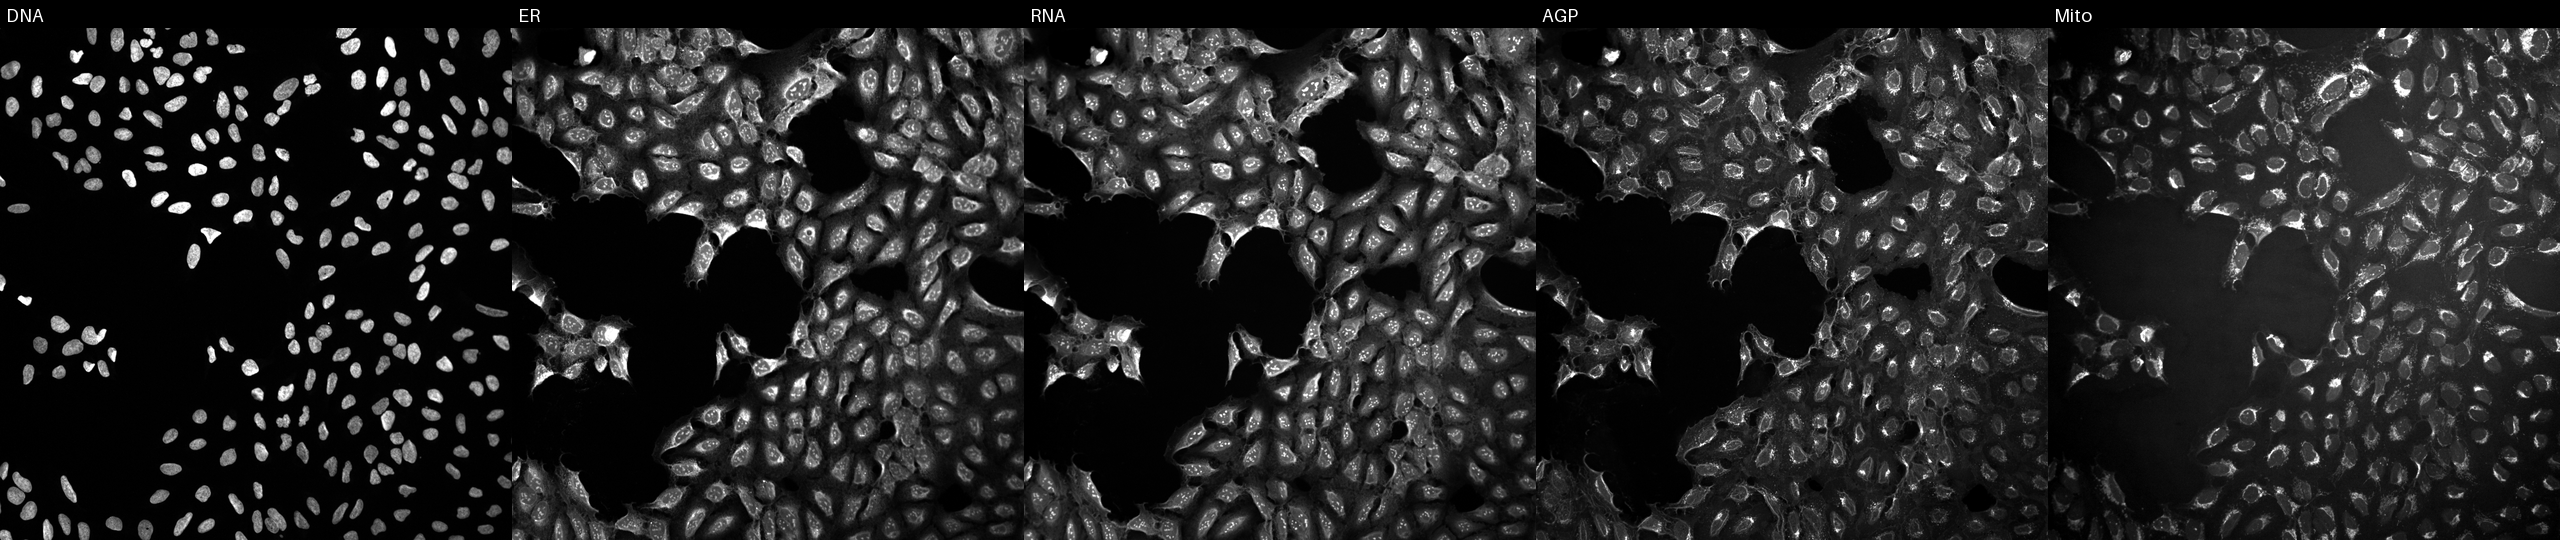
U2OS cells, Cell Painting assay, exposed to a small-molecule compound (InChIKey AGNWVEJTZJIJIM-UHFFFAOYSA-N) (JUMP id JCP2022_001275). Channels (left→right): Hoechst 33342, concanavalin A, SYTO 14, phalloidin and WGA, MitoTracker. Each panel is percentile-stretched 16-bit fluorescence.